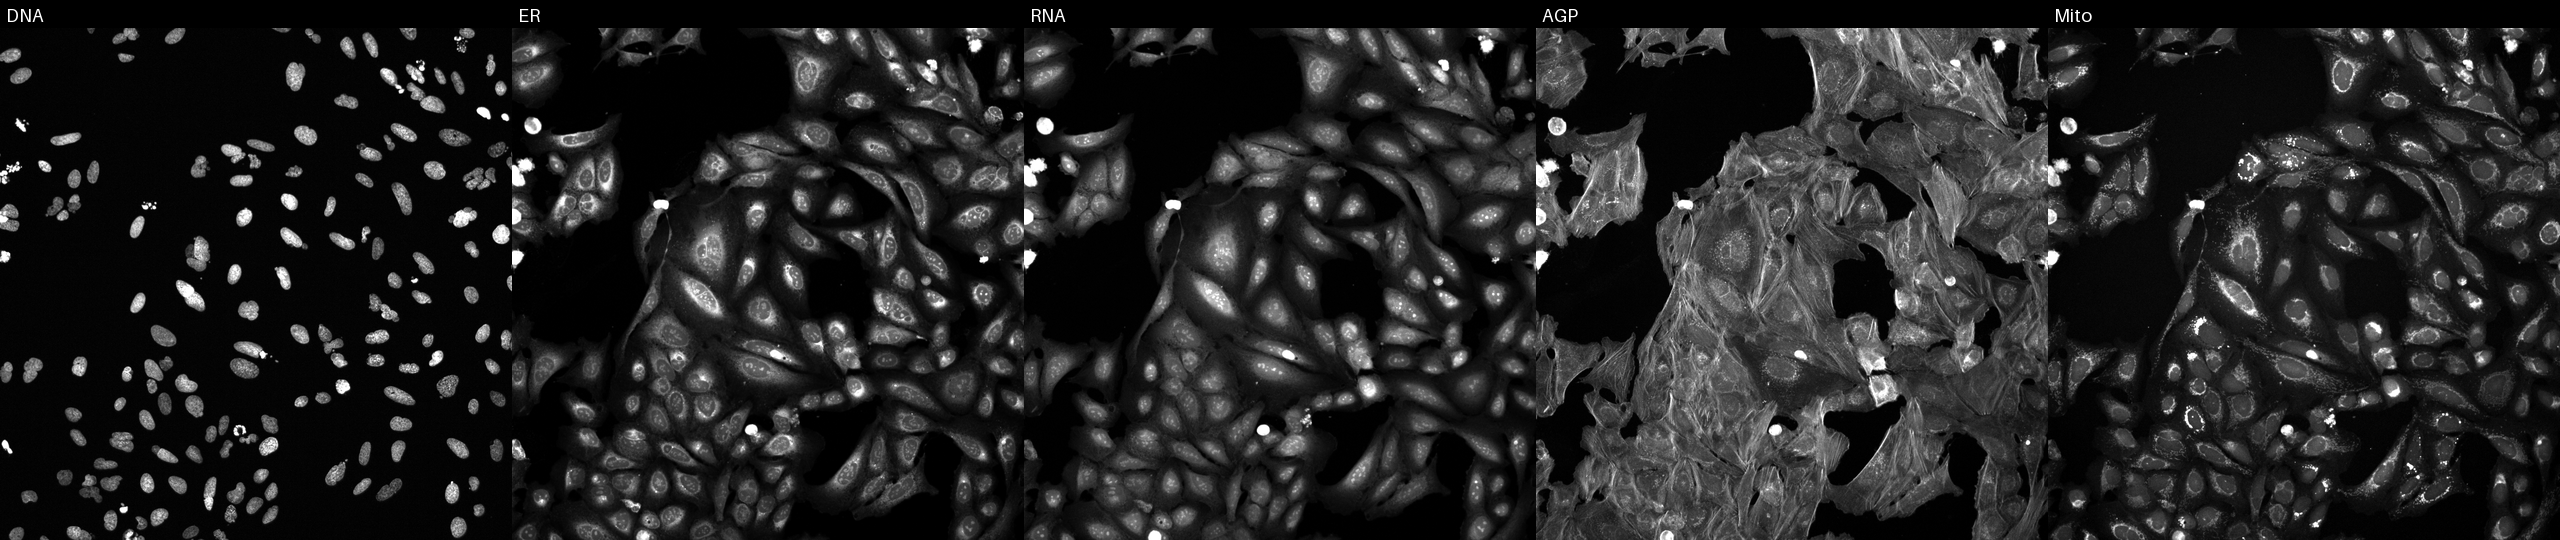
JUMP Cell Painting — TARGET2 plate. U2OS cells exposed to a small-molecule compound (InChIKey HSTZMXCBWJGKHG-UHFFFAOYSA-N) [SMILES: OCC1OC(Oc2cc(O)cc(C=Cc3ccc(O)cc3)c2)C(O)C(O)C1O]. Panels show, left to right, DNA (nuclei); ER (endoplasmic reticulum); RNA (nucleoli and cytoplasmic RNA); AGP (actin cytoskeleton, Golgi, and plasma membrane); Mito (mitochondria).